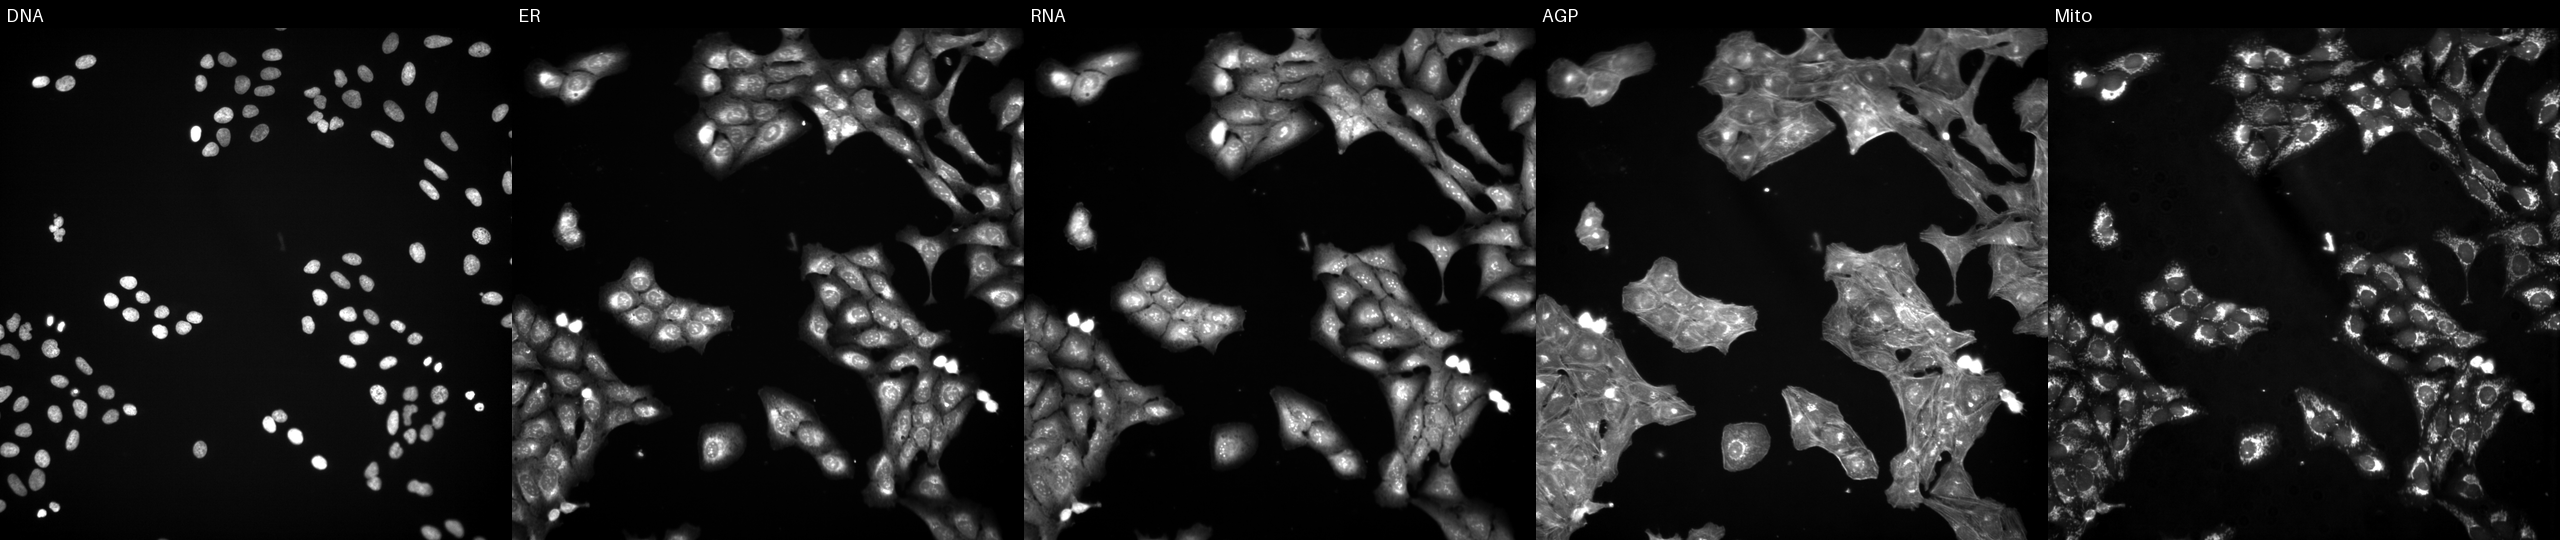
Five-channel Cell Painting image of U2OS cells perturbed with a small-molecule compound (InChIKey SVMHYHIZWOJKDL-UHFFFAOYSA-N) (JUMP id JCP2022_085892). The five panels, left to right, show Hoechst 33342, concanavalin A, SYTO 14, phalloidin and WGA, MitoTracker. Source 3, plate JCPQC053, well P12.